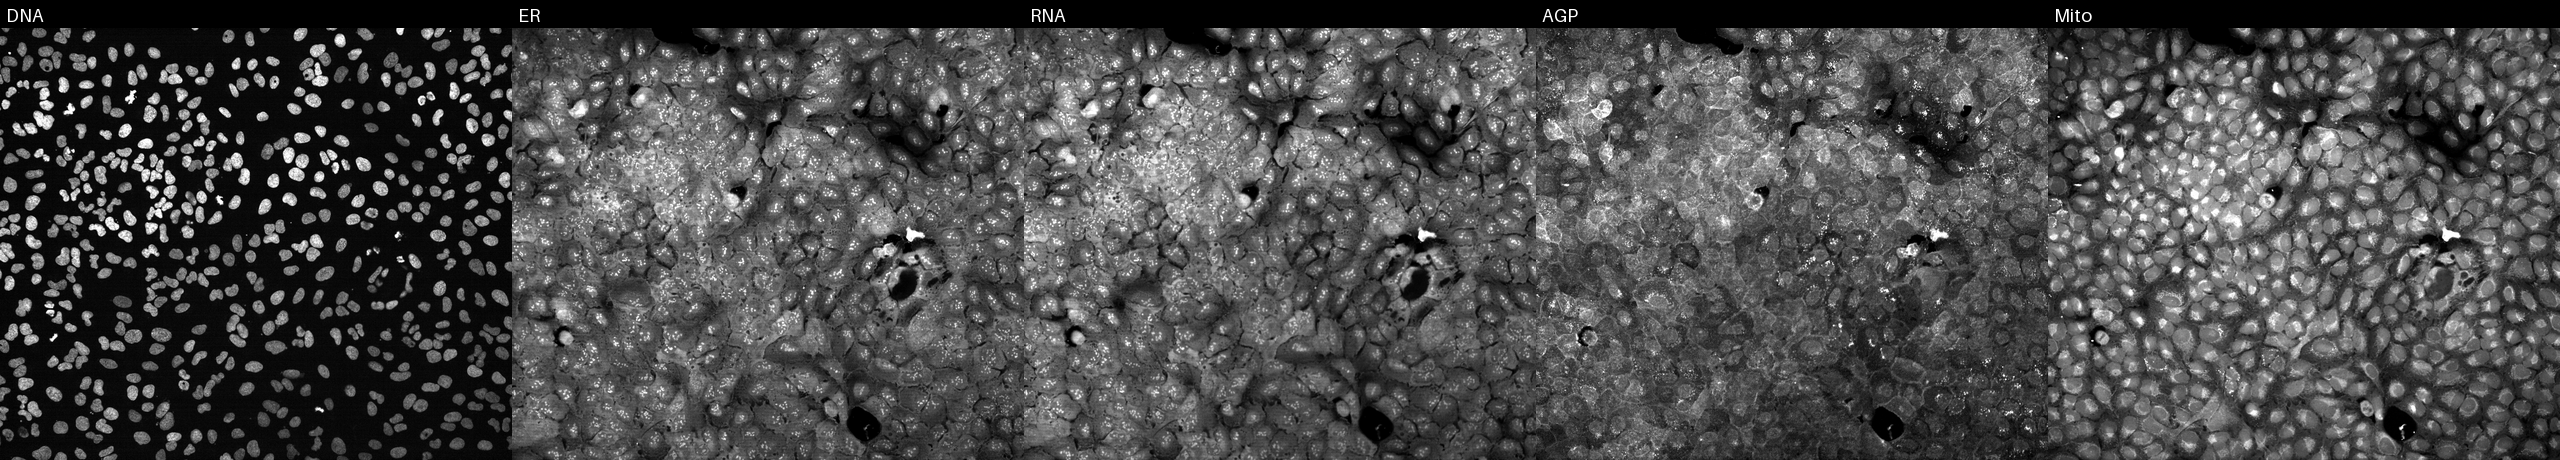
Five-channel Cell Painting image of U2OS cells with LDHC knocked out by CRISPR. From left to right: Hoechst 33342, concanavalin A, SYTO 14, phalloidin and WGA, MitoTracker.